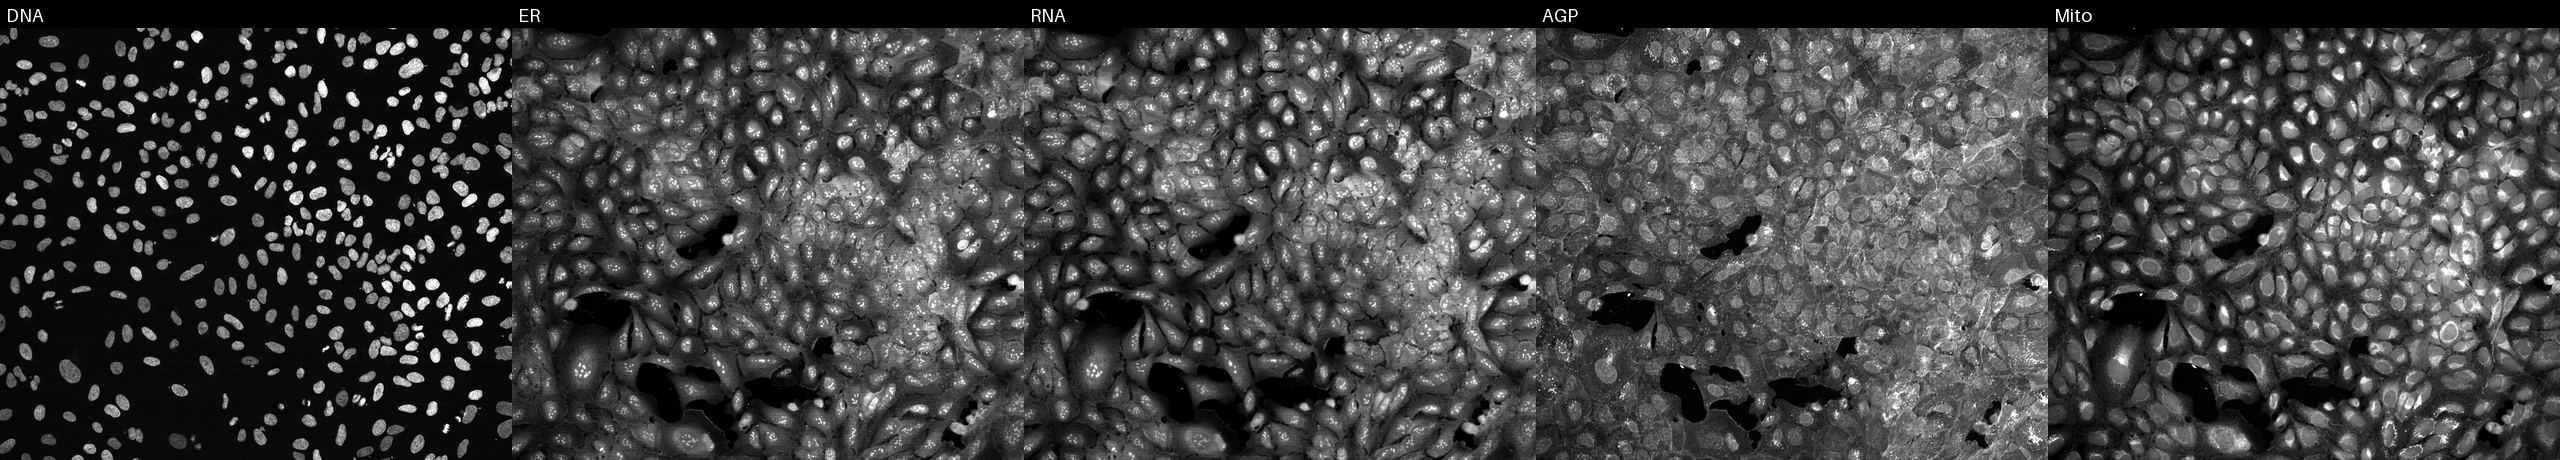
Five-channel Cell Painting image of U2OS cells CRISPR-edited to disrupt LDHAL6B. From left to right: Hoechst 33342, concanavalin A, SYTO 14, phalloidin and WGA, MitoTracker. Source 13, plate CP-CC9-R1-01, well B06.